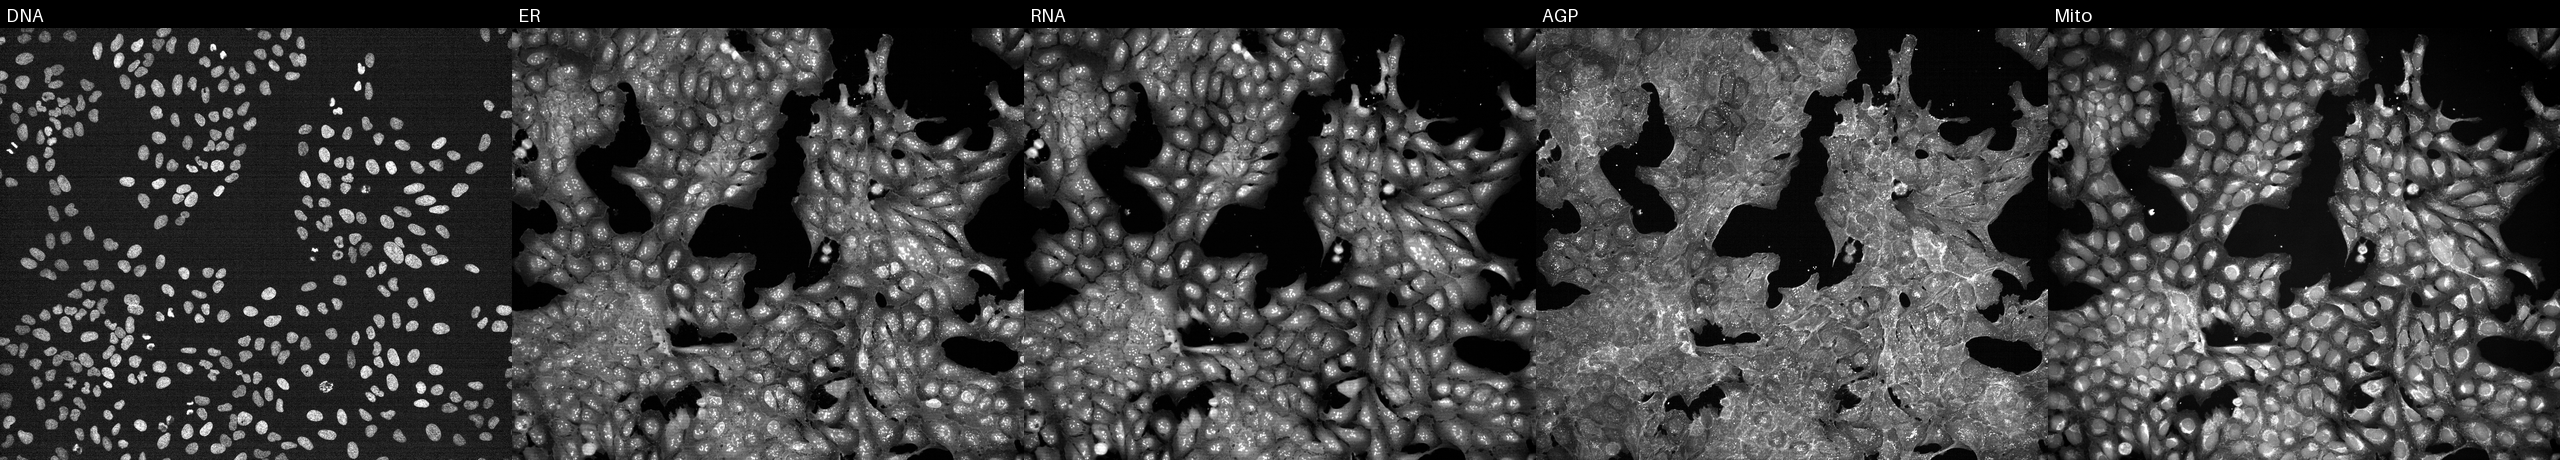
High-content fluorescence microscopy (Cell Painting). Cell line: U2OS. Perturbation: treated with DMSO vehicle only (negative control) (JUMP id JCP2022_033924). The five panels, left to right, show DNA, ER, RNA, AGP, and Mito. Source 7, plate CP1-SC1-25, well C09.